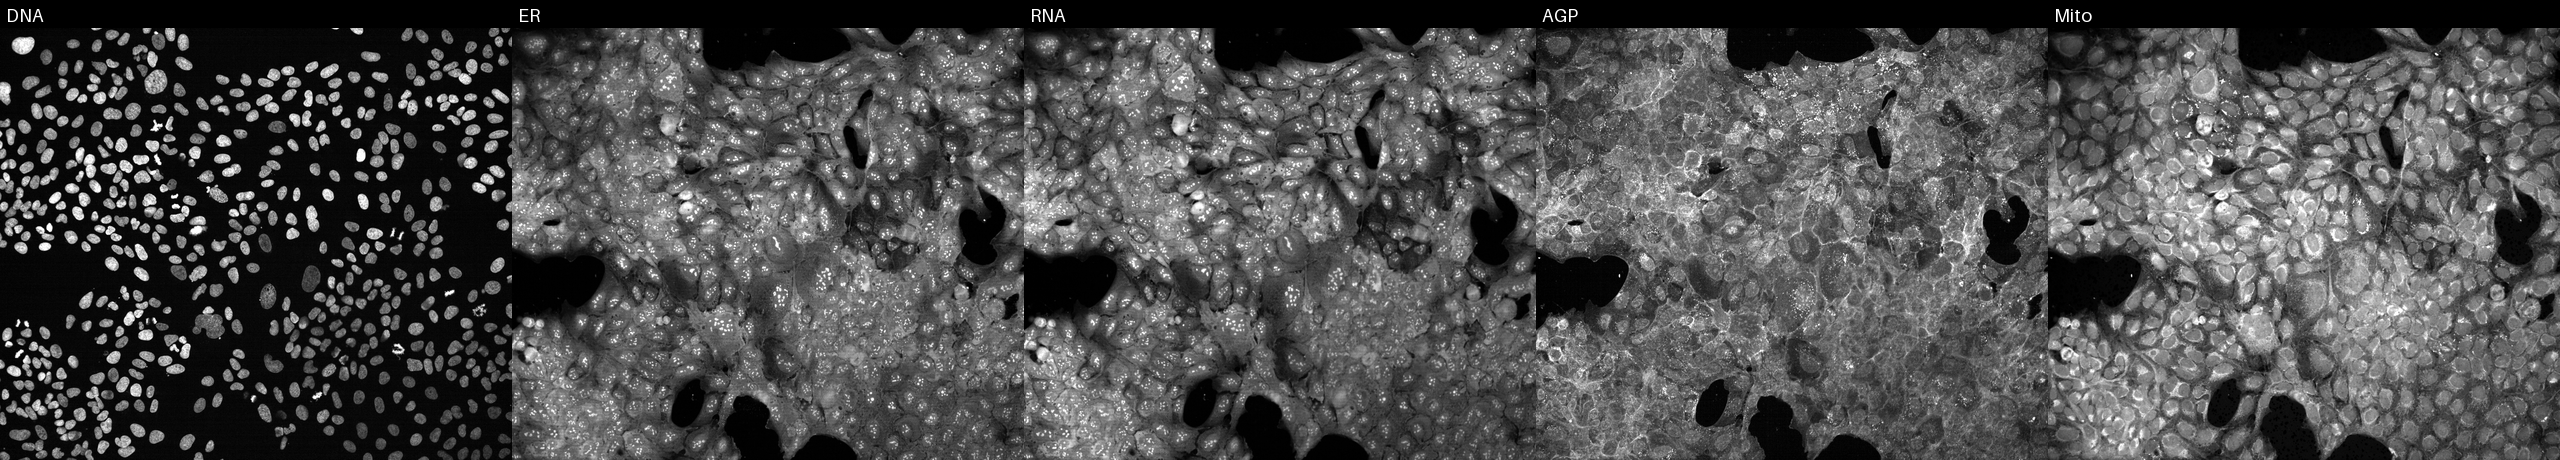
This image strip shows the five Cell Painting channels for a single field of U2OS cells treated with LY2109761 (positive-control compound). Channels (left→right): DNA, ER, RNA, AGP, and Mito. Source 13, plate CP-CC9-R1-02, well I24.